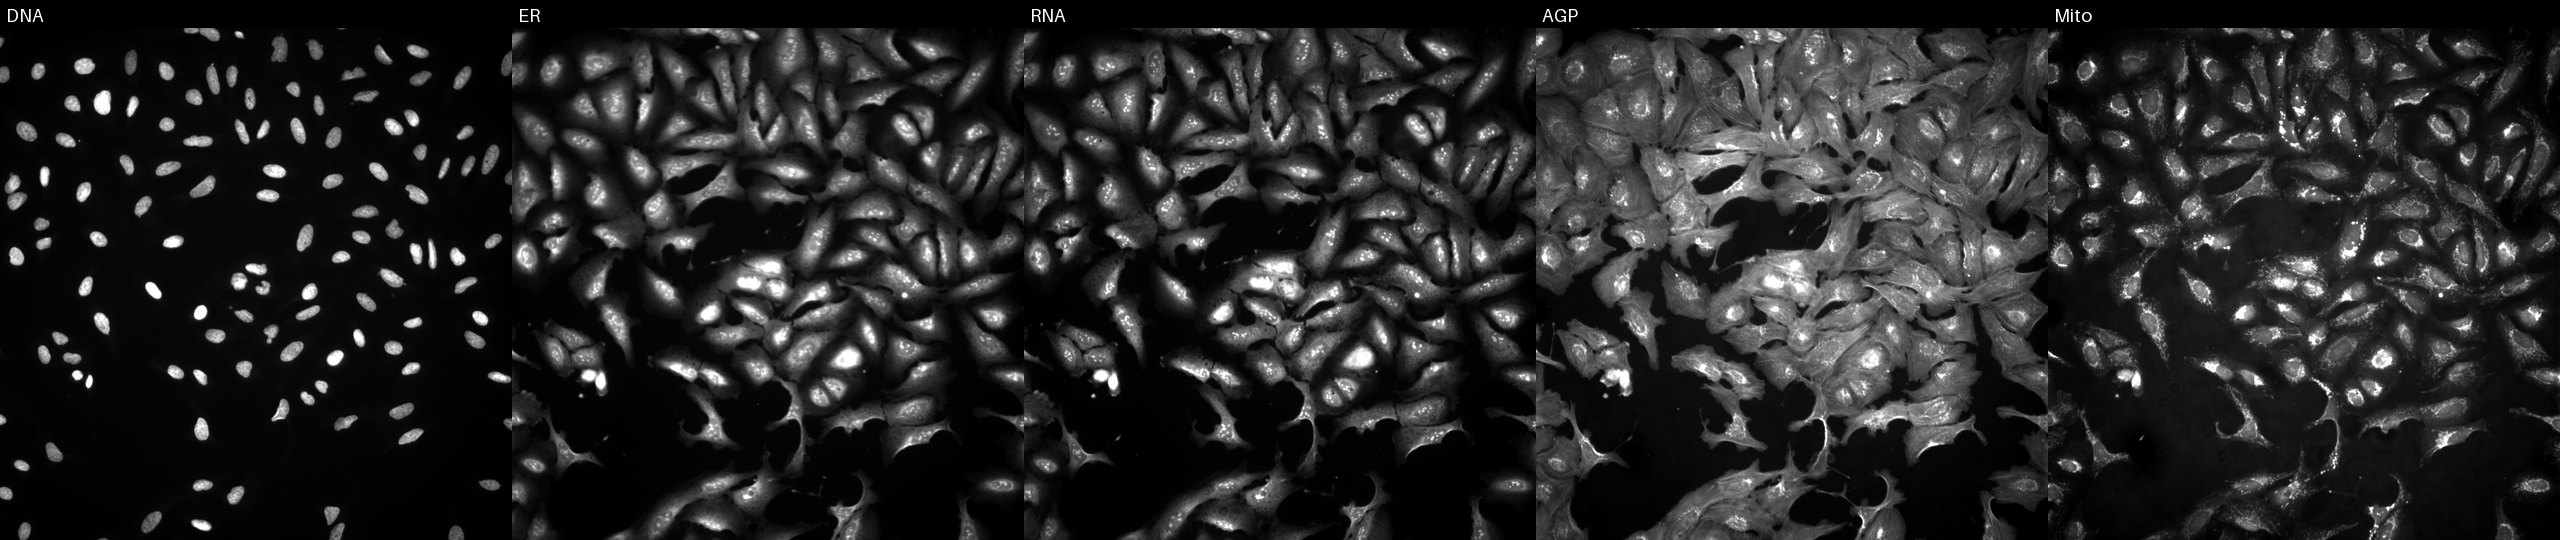
JUMP Cell Painting — ORF plate. U2OS cells transduced with an ORF construct for RACGAP1. The five panels, left to right, show Hoechst 33342, concanavalin A, SYTO 14, phalloidin and WGA, MitoTracker.